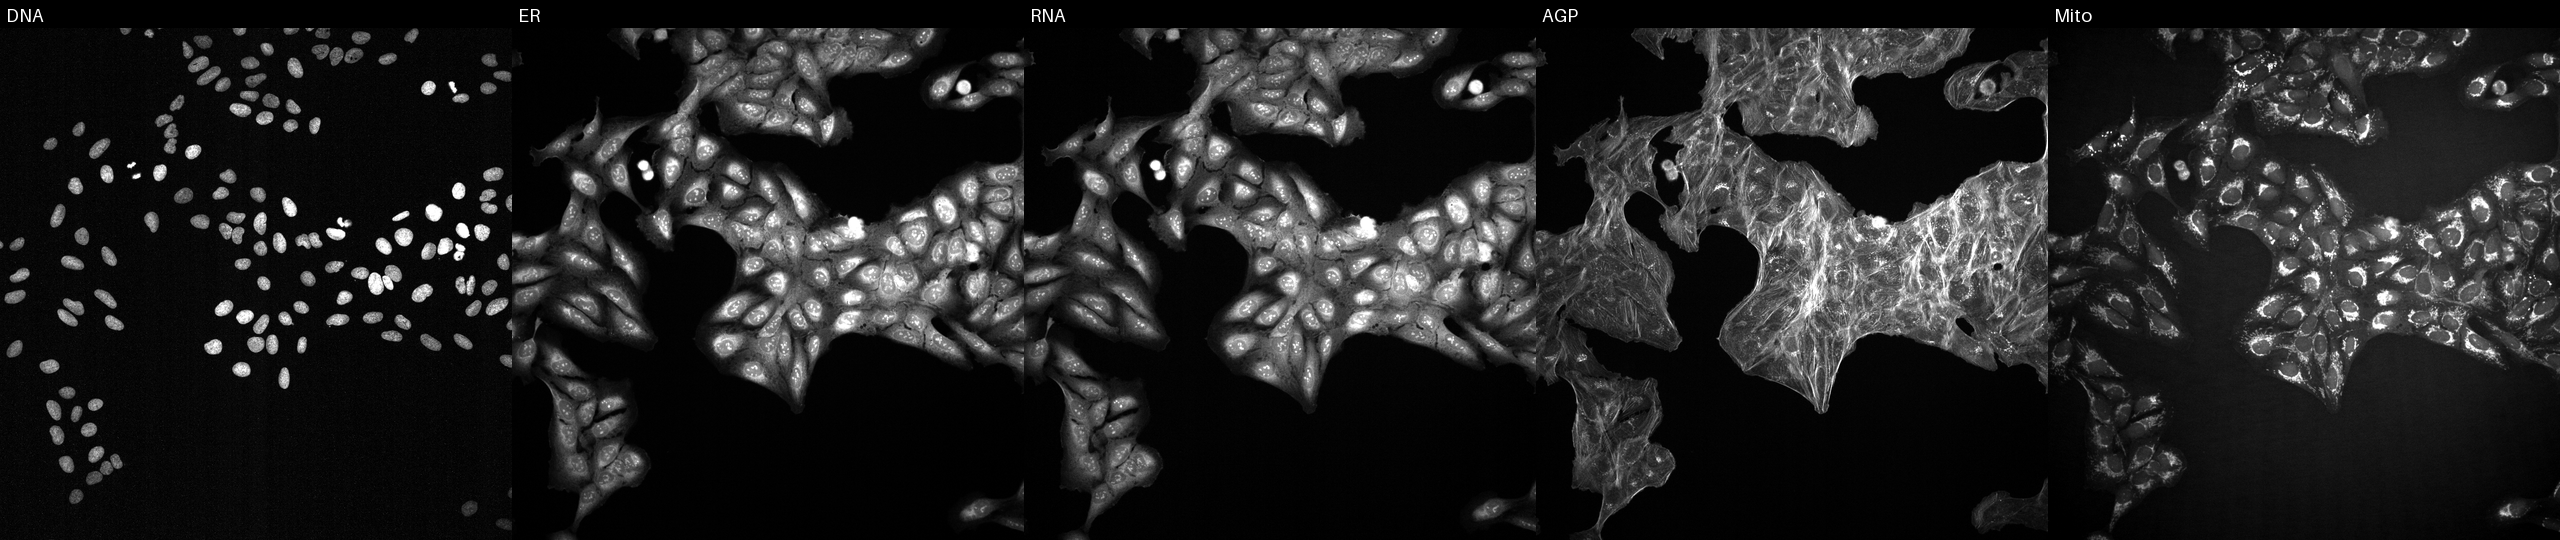
U2OS cells, Cell Painting assay, exposed to a small-molecule compound (InChIKey KPYSYYIEGFHWSV-UHFFFAOYSA-N) [SMILES: NCC(CC(=O)O)c1ccc(Cl)cc1]. The five panels, left to right, show Hoechst 33342, concanavalin A, SYTO 14, phalloidin and WGA, MitoTracker. Each panel is percentile-stretched 16-bit fluorescence.